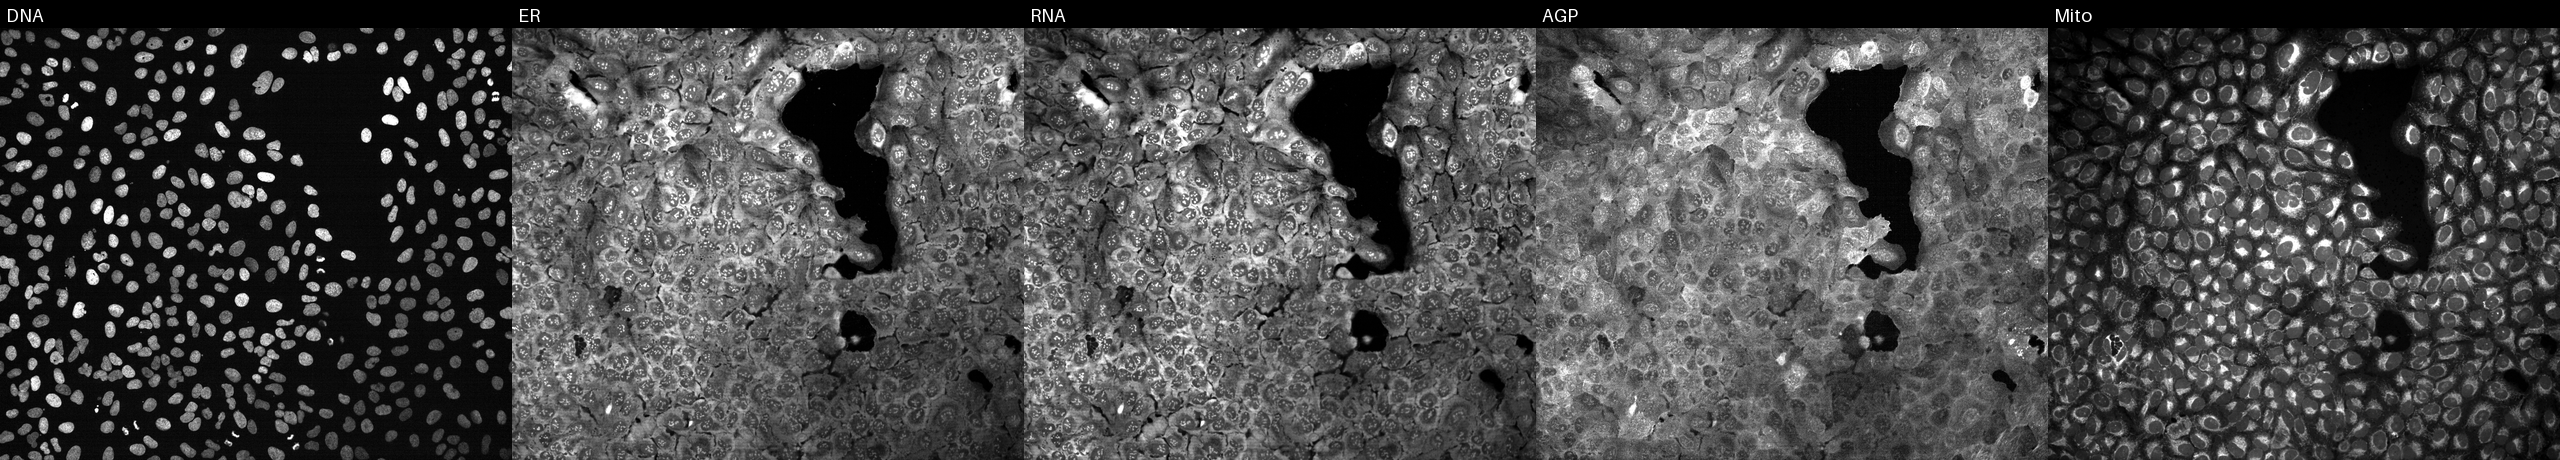
High-content fluorescence microscopy (Cell Painting). Cell line: U2OS. Perturbation: CRISPR-edited to disrupt ACSS2. From left to right: DNA (nuclei); ER (endoplasmic reticulum); RNA (nucleoli and cytoplasmic RNA); AGP (actin cytoskeleton, Golgi, and plasma membrane); Mito (mitochondria). Source 13, plate CP-CC9-R2-02, well O20.